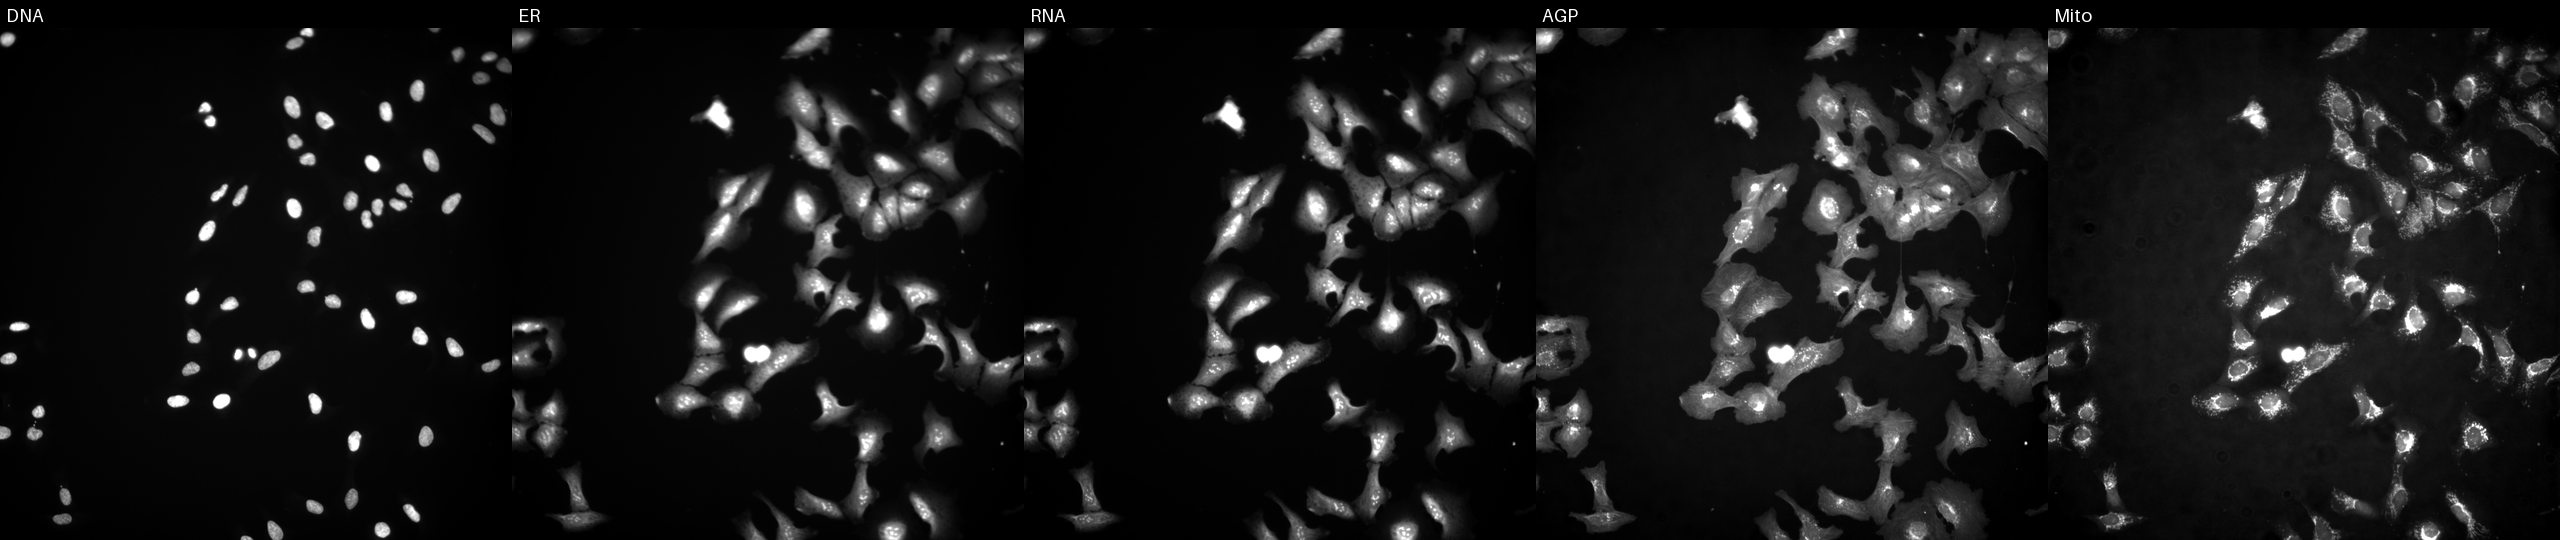
U2OS cells, Cell Painting assay, transduced with an ORF construct for ZNF543 (JUMP id JCP2022_904495). Panels show, left to right, DNA, ER, RNA, AGP, and Mito. Each panel is percentile-stretched 16-bit fluorescence.